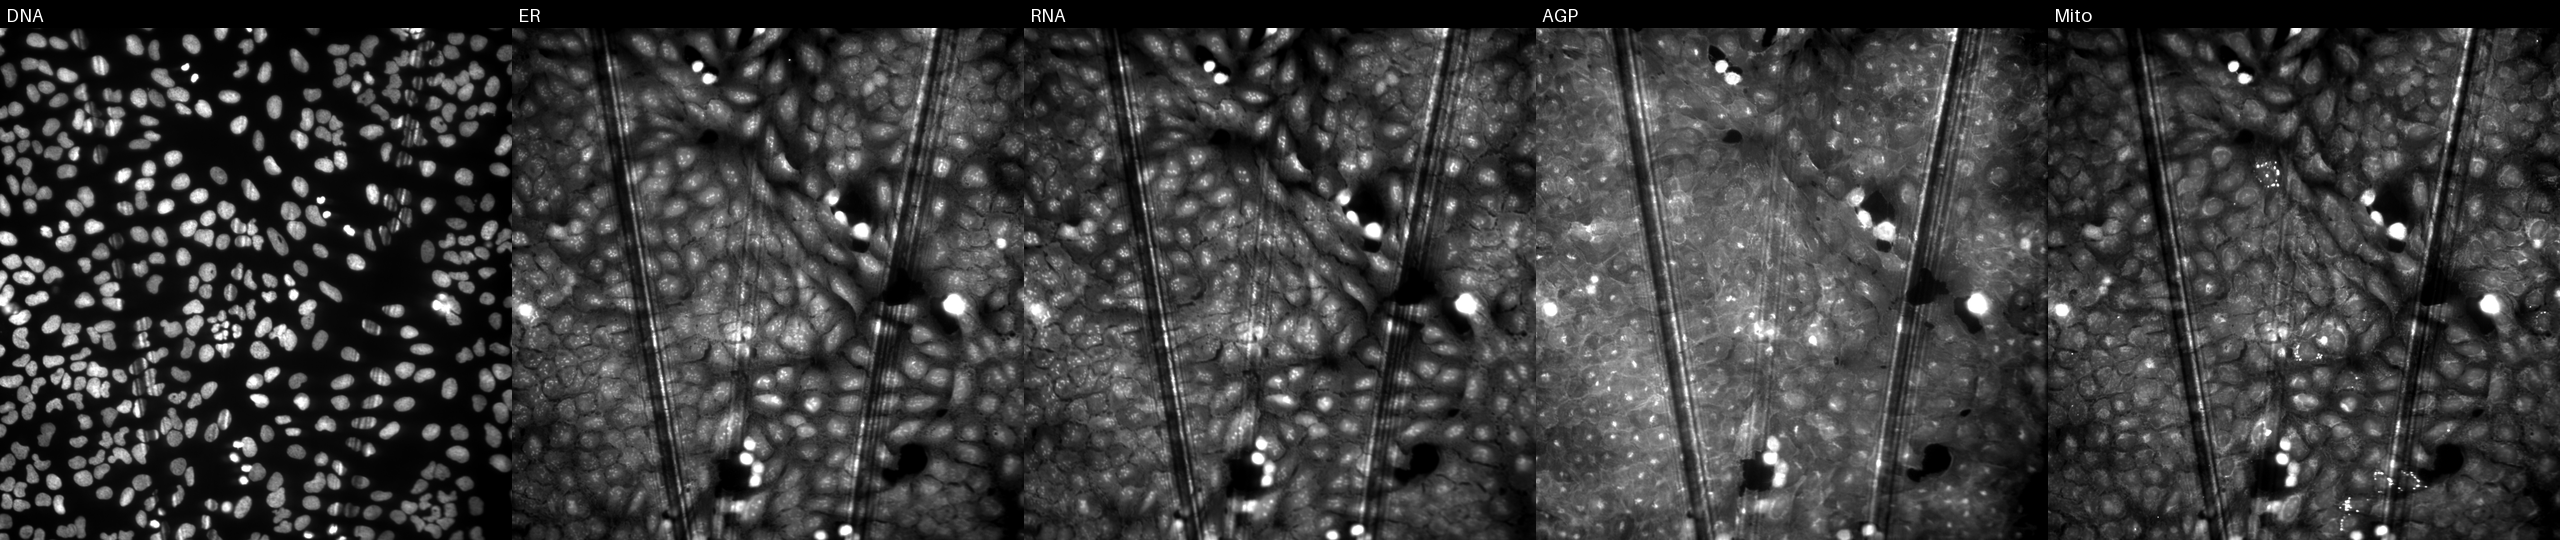
Five-channel Cell Painting image of U2OS cells perturbed with a small-molecule compound (InChIKey KAPSJWQZNXVRPL-UHFFFAOYSA-N) (JUMP id JCP2022_043327). Channels (left→right): DNA (nuclei); ER (endoplasmic reticulum); RNA (nucleoli and cytoplasmic RNA); AGP (actin cytoskeleton, Golgi, and plasma membrane); Mito (mitochondria). Source 9, plate GR00003381, well Z34.